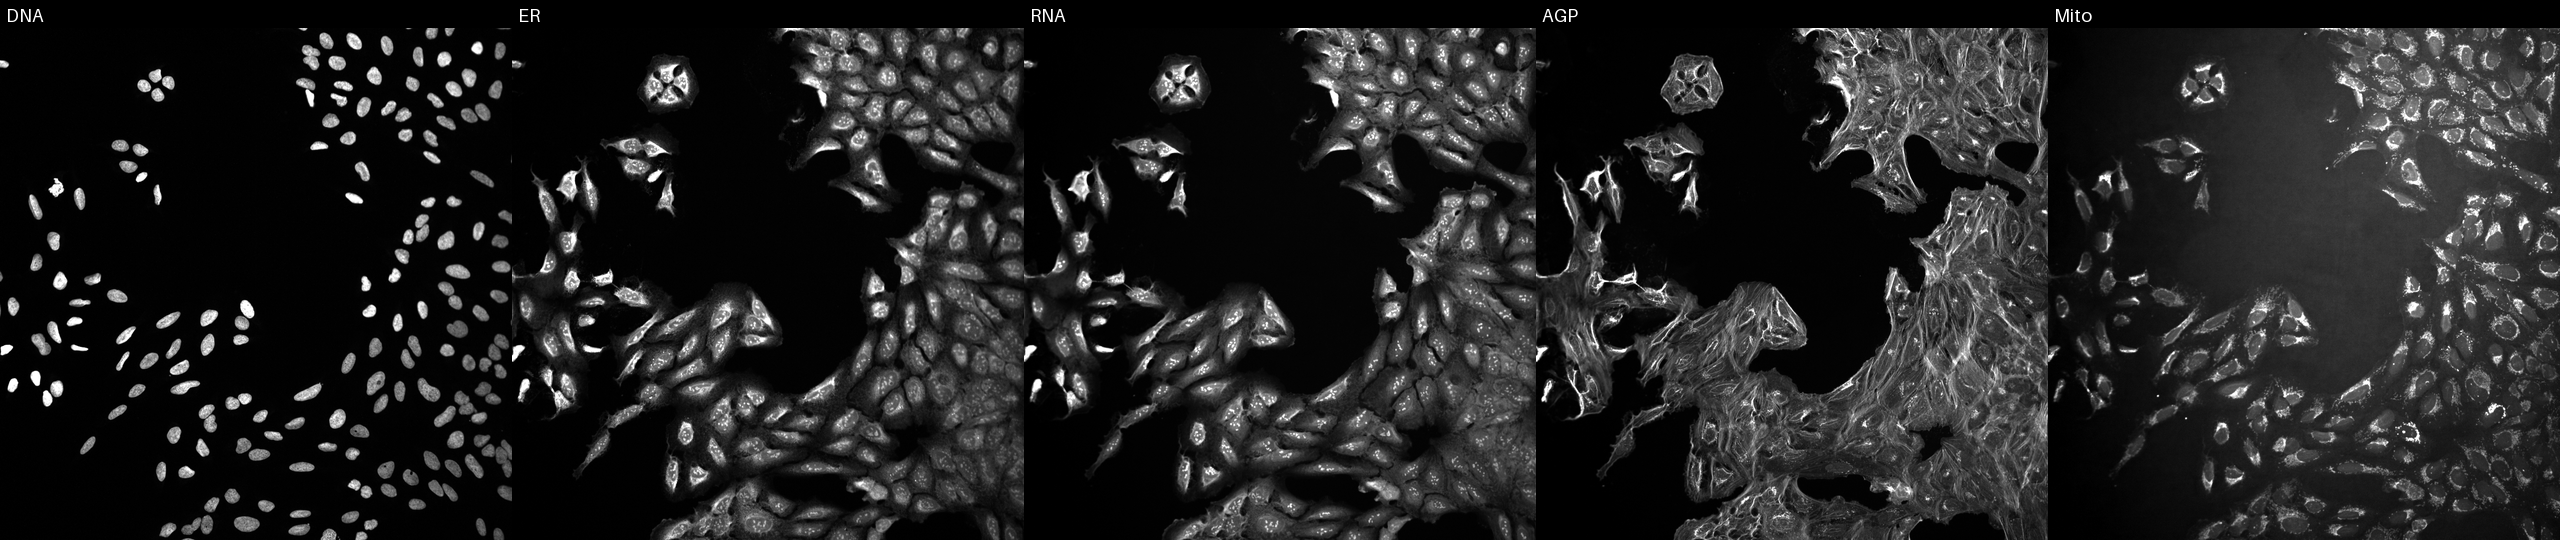
U2OS cells, Cell Painting assay, treated with a small-molecule compound (JUMP id JCP2022_089172). Channels (left→right): DNA (nuclei); ER (endoplasmic reticulum); RNA (nucleoli and cytoplasmic RNA); AGP (actin cytoskeleton, Golgi, and plasma membrane); Mito (mitochondria). Each panel is percentile-stretched 16-bit fluorescence. Source 10, plate Dest210727-153003, well D23.